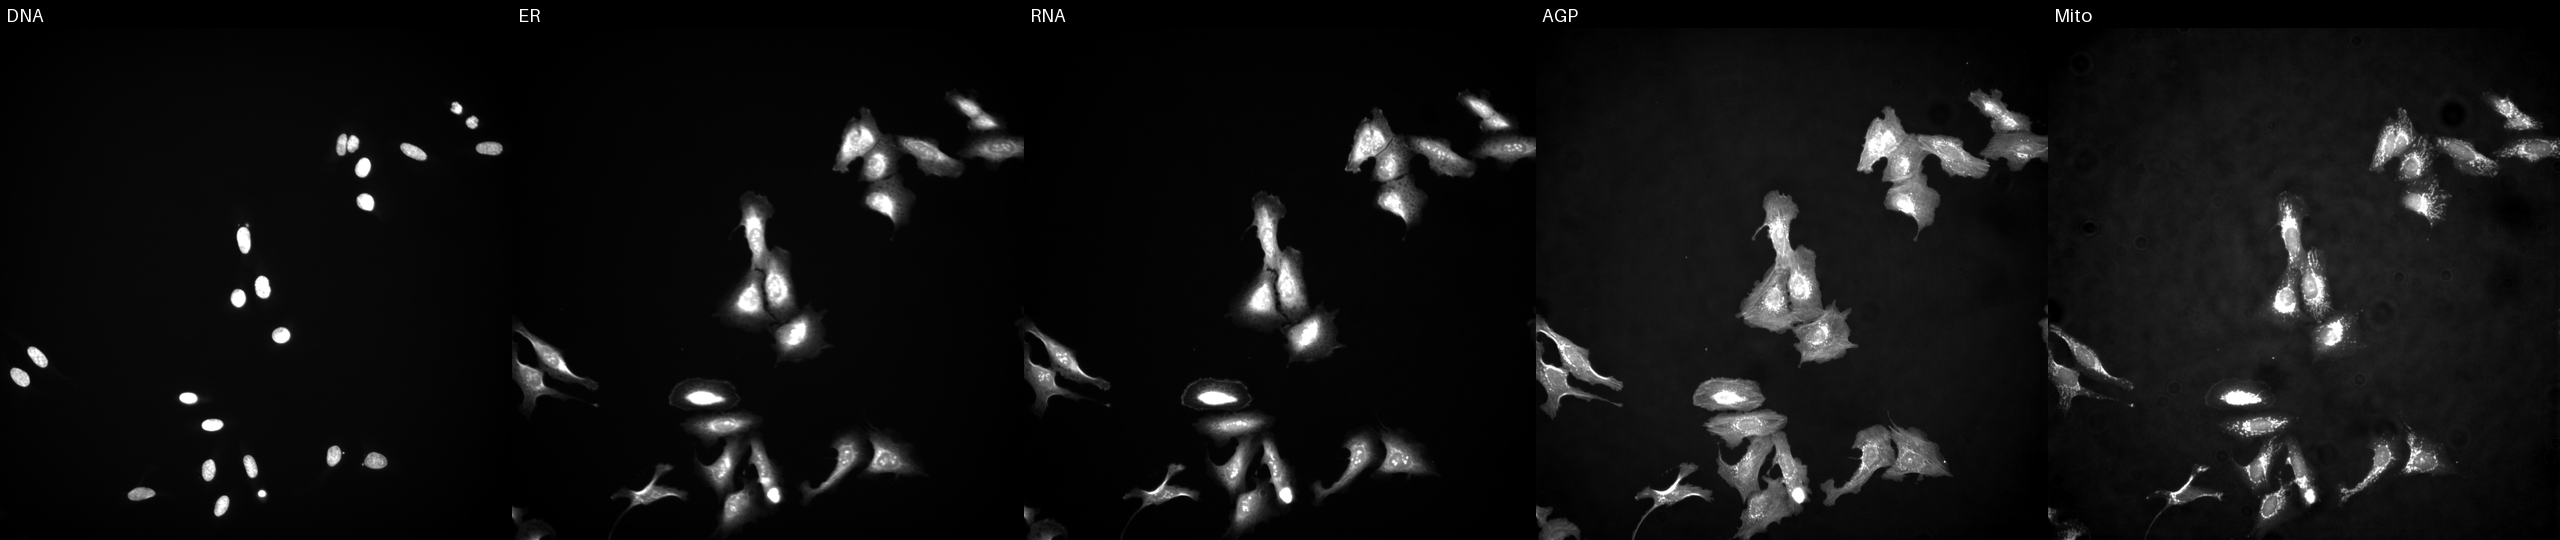
U2OS cells, Cell Painting assay, with MAP3K3 overexpressed (ORF) (JUMP id JCP2022_910221). Panels show, left to right, DNA (nuclei); ER (endoplasmic reticulum); RNA (nucleoli and cytoplasmic RNA); AGP (actin cytoskeleton, Golgi, and plasma membrane); Mito (mitochondria). Each panel is percentile-stretched 16-bit fluorescence.